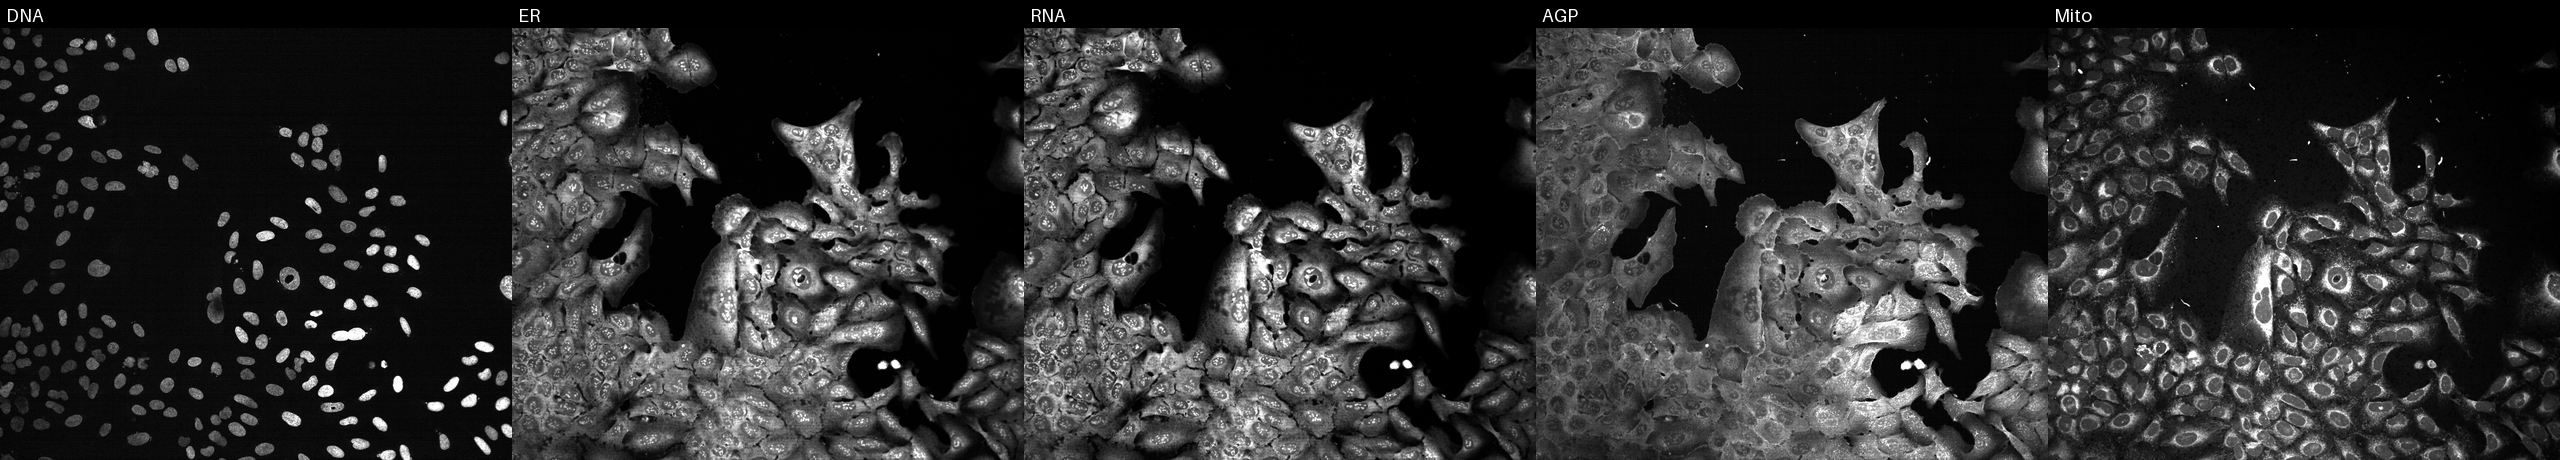
JUMP Cell Painting — CRISPR plate. U2OS cells CRISPR-edited to disrupt FGF1 (JUMP id JCP2022_802375). Channels (left→right): Hoechst 33342, concanavalin A, SYTO 14, phalloidin and WGA, MitoTracker.